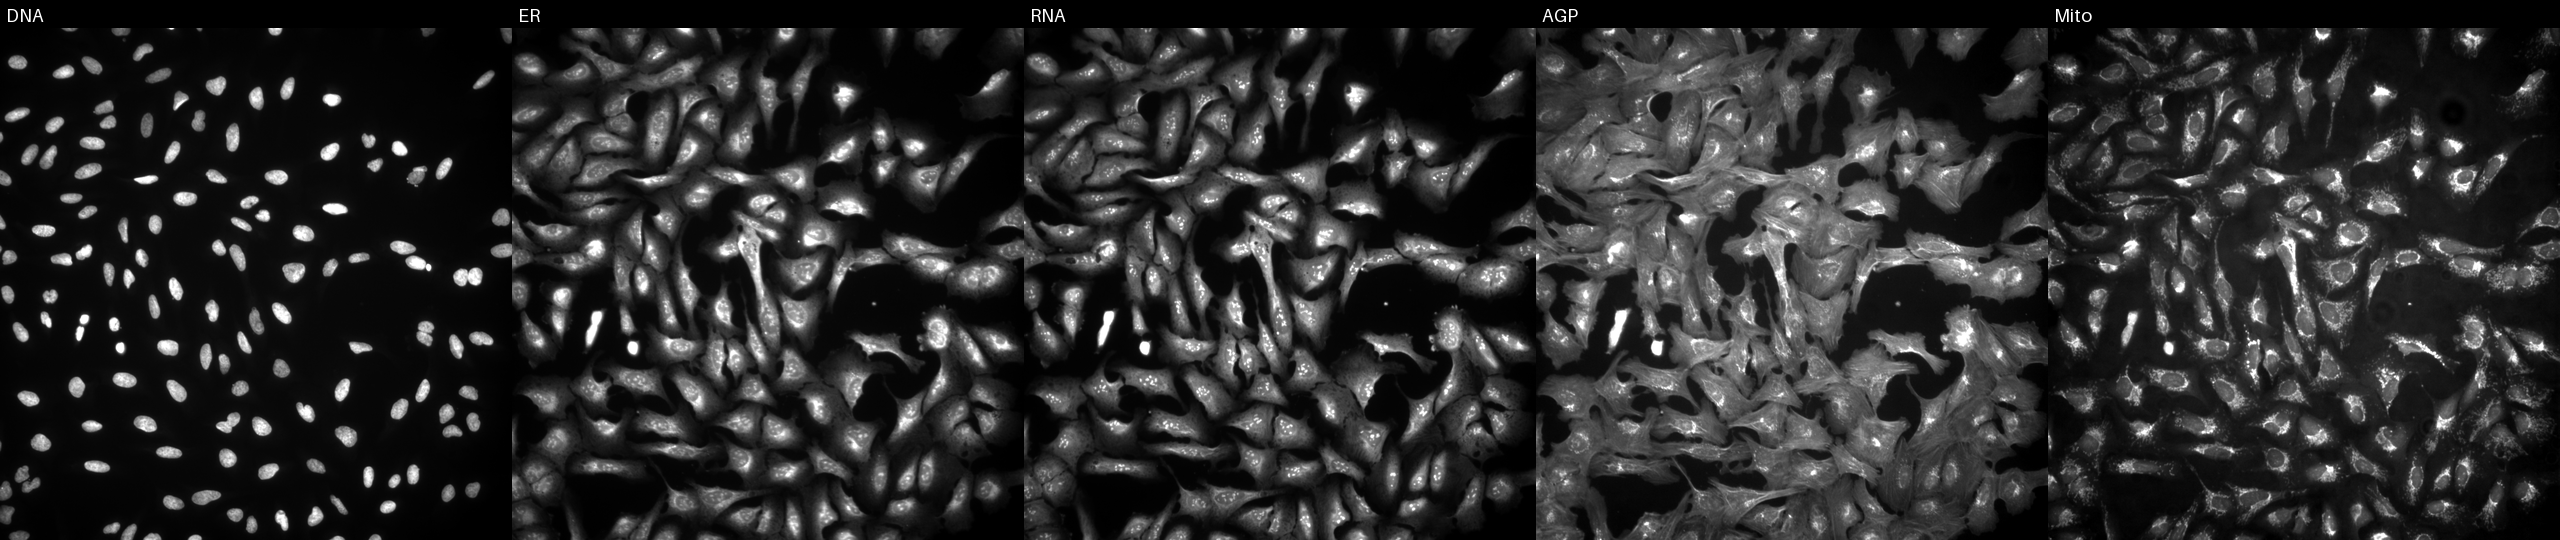
JUMP Cell Painting — ORF plate. U2OS cells overexpressing IRAK1BP1 via ORF transduction (JUMP id JCP2022_908915). From left to right: DNA (nuclei); ER (endoplasmic reticulum); RNA (nucleoli and cytoplasmic RNA); AGP (actin cytoskeleton, Golgi, and plasma membrane); Mito (mitochondria). Source 4, plate BR00123509, well M10.